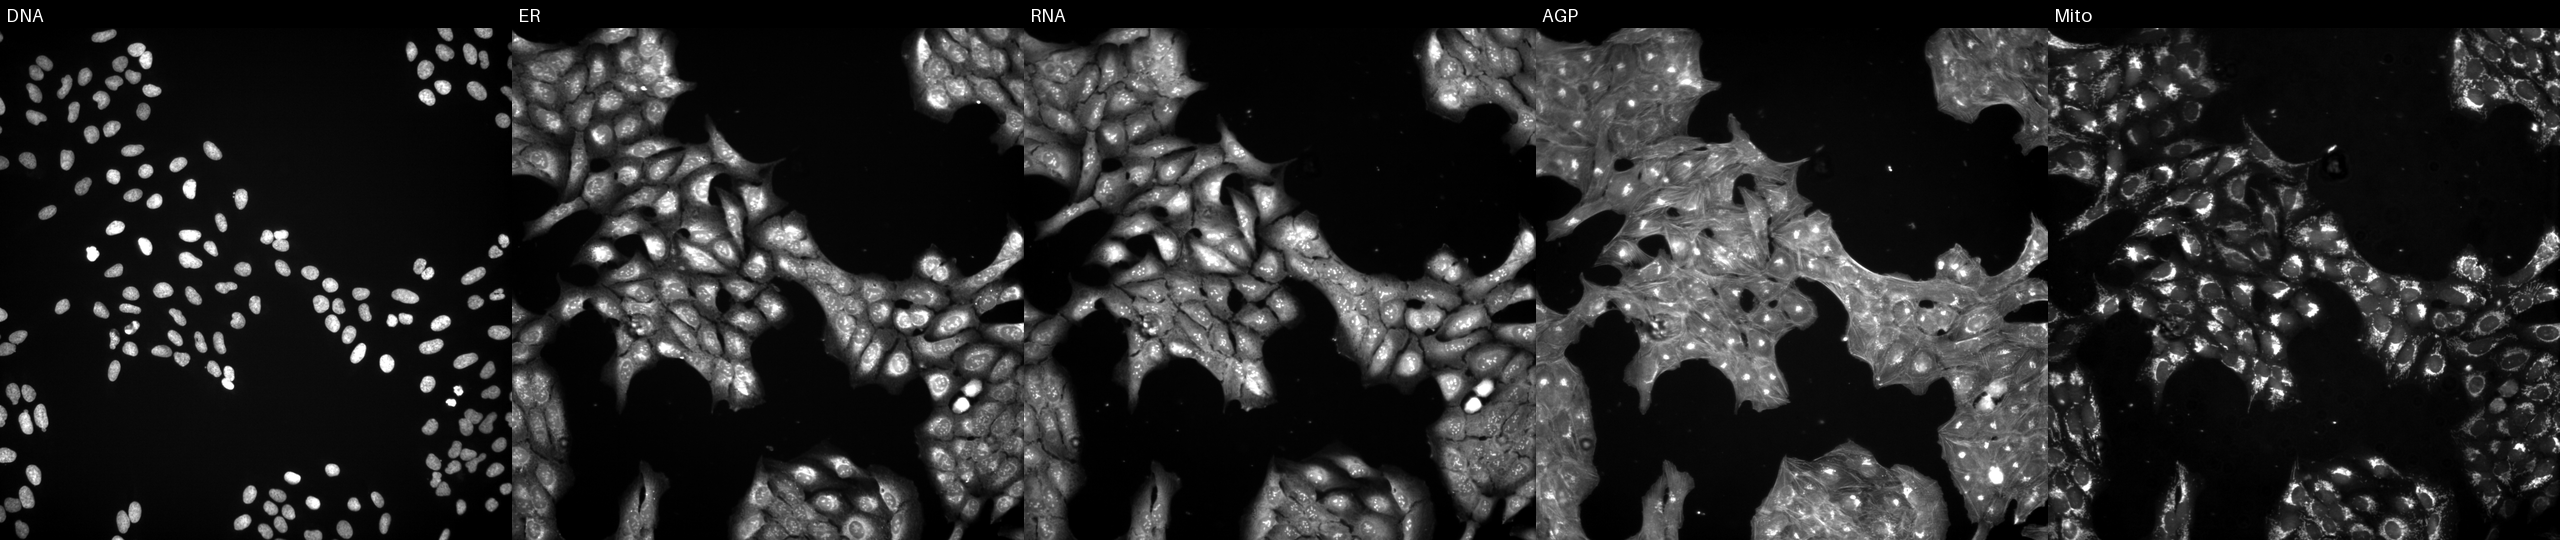
JUMP Cell Painting — COMPOUND plate. U2OS cells exposed to a small-molecule compound (InChIKey RGARMGJDMVGSKK-UHFFFAOYSA-N) [SMILES: CCCn1c(=O)c(C(=O)N=c2cc(C)cc[nH]2)c(O)c2ccccc21]. Channels (left→right): DNA (nuclei); ER (endoplasmic reticulum); RNA (nucleoli and cytoplasmic RNA); AGP (actin cytoskeleton, Golgi, and plasma membrane); Mito (mitochondria). Source 3, plate BR5867a3, well G08.